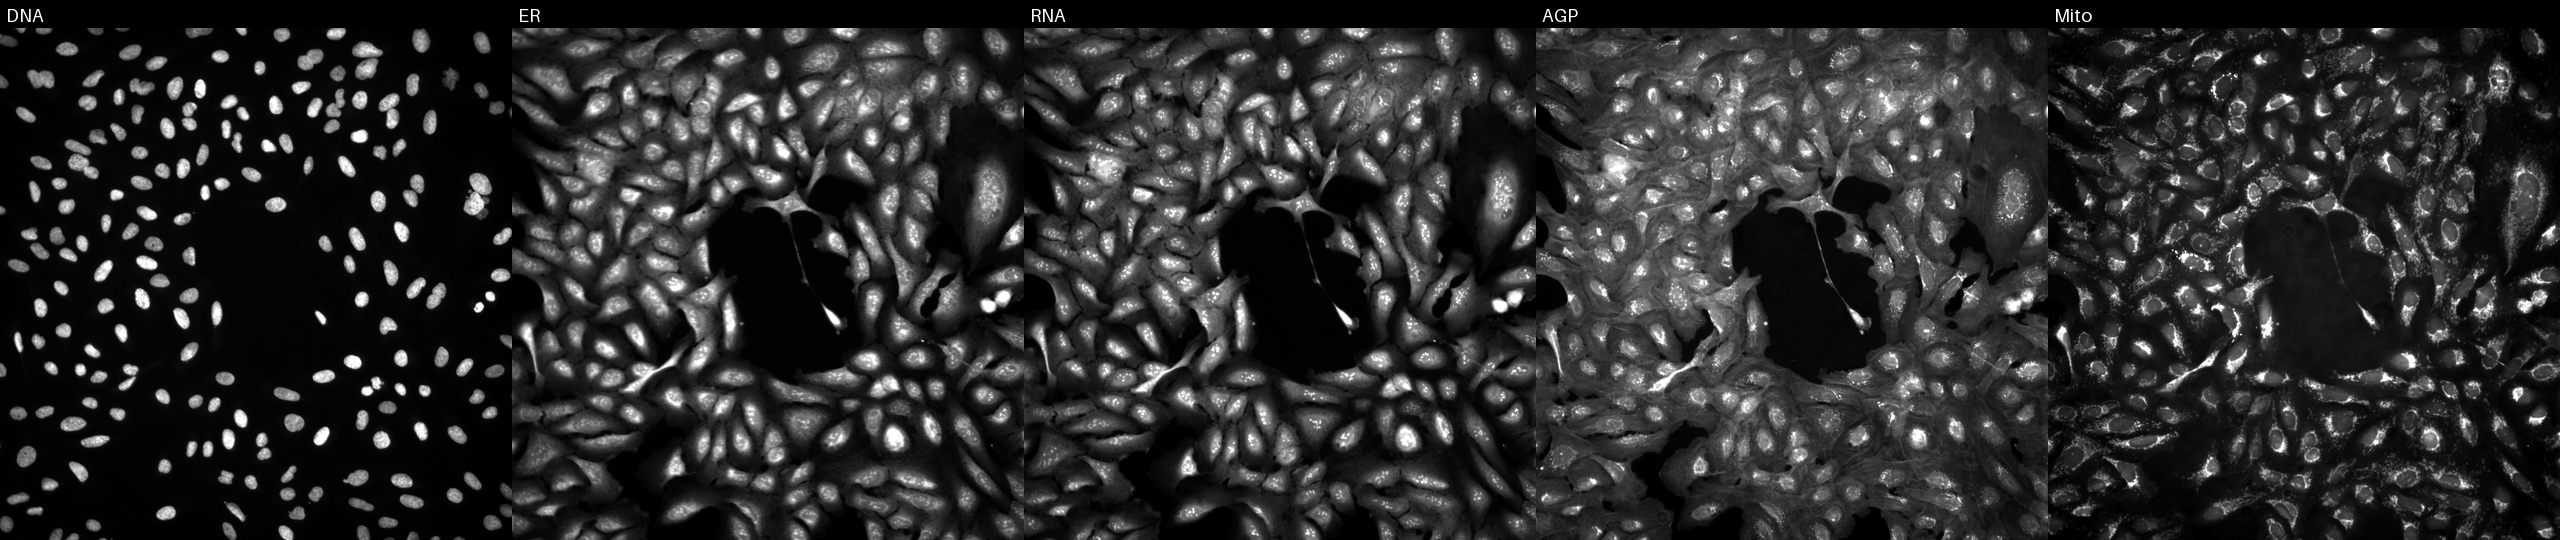
High-content fluorescence microscopy (Cell Painting). Cell line: U2OS. Perturbation: untreated (empty-well control) (JUMP id JCP2022_999999). Panels show, left to right, DNA, ER, RNA, AGP, and Mito.